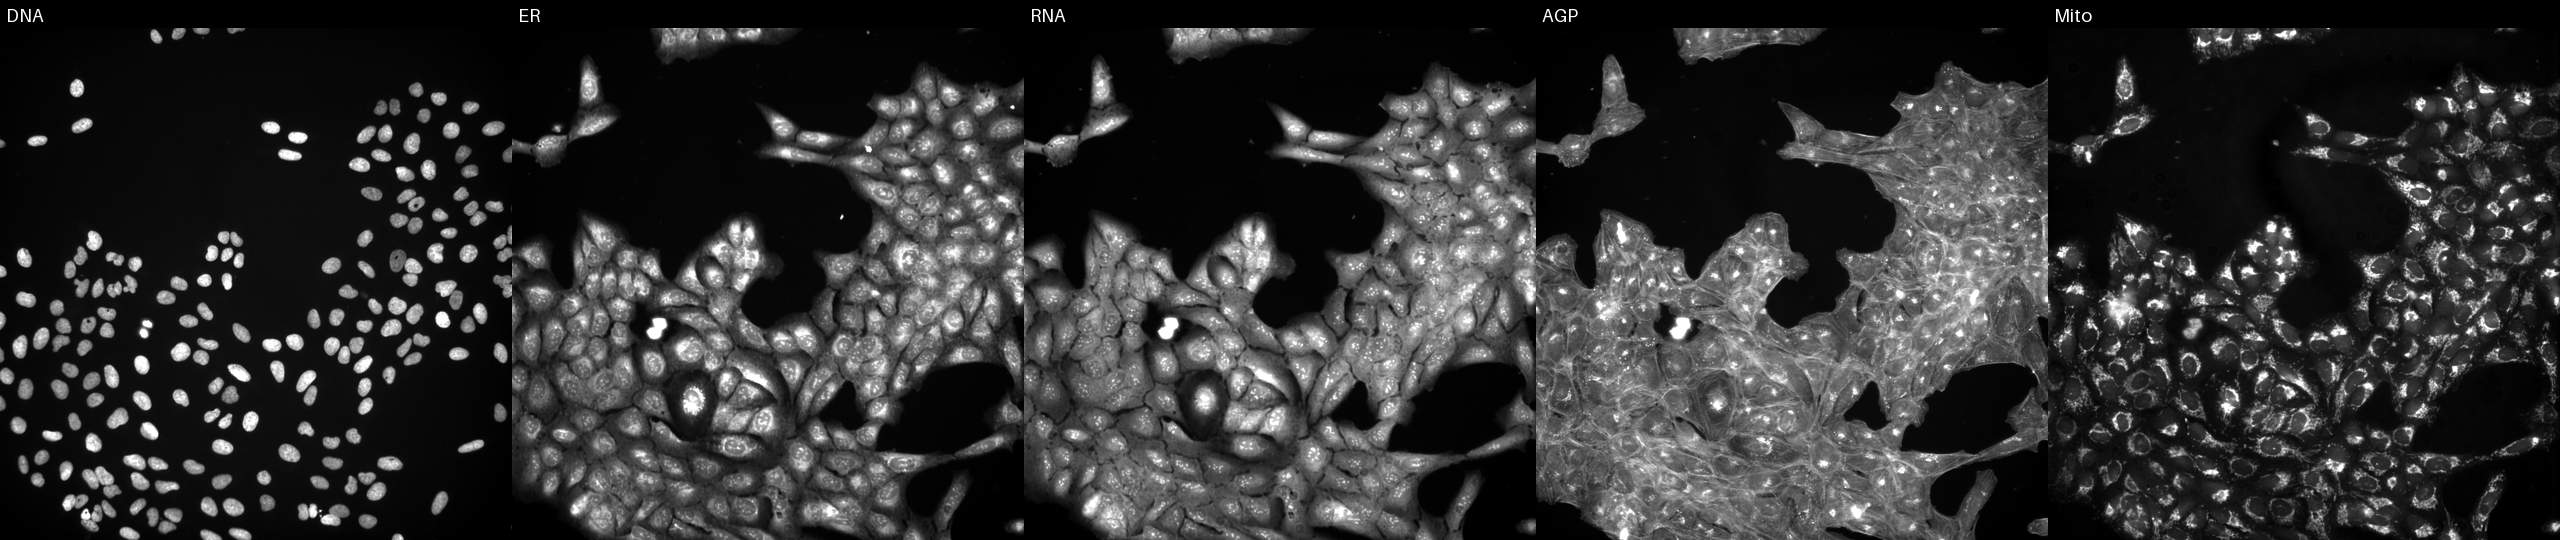
High-content fluorescence microscopy (Cell Painting). Cell line: U2OS. Perturbation: perturbed with a small-molecule compound (InChIKey QWJOPXDAQCDRRM-UHFFFAOYSA-N) (JUMP id JCP2022_076300). Channels (left→right): DNA, ER, RNA, AGP, and Mito.